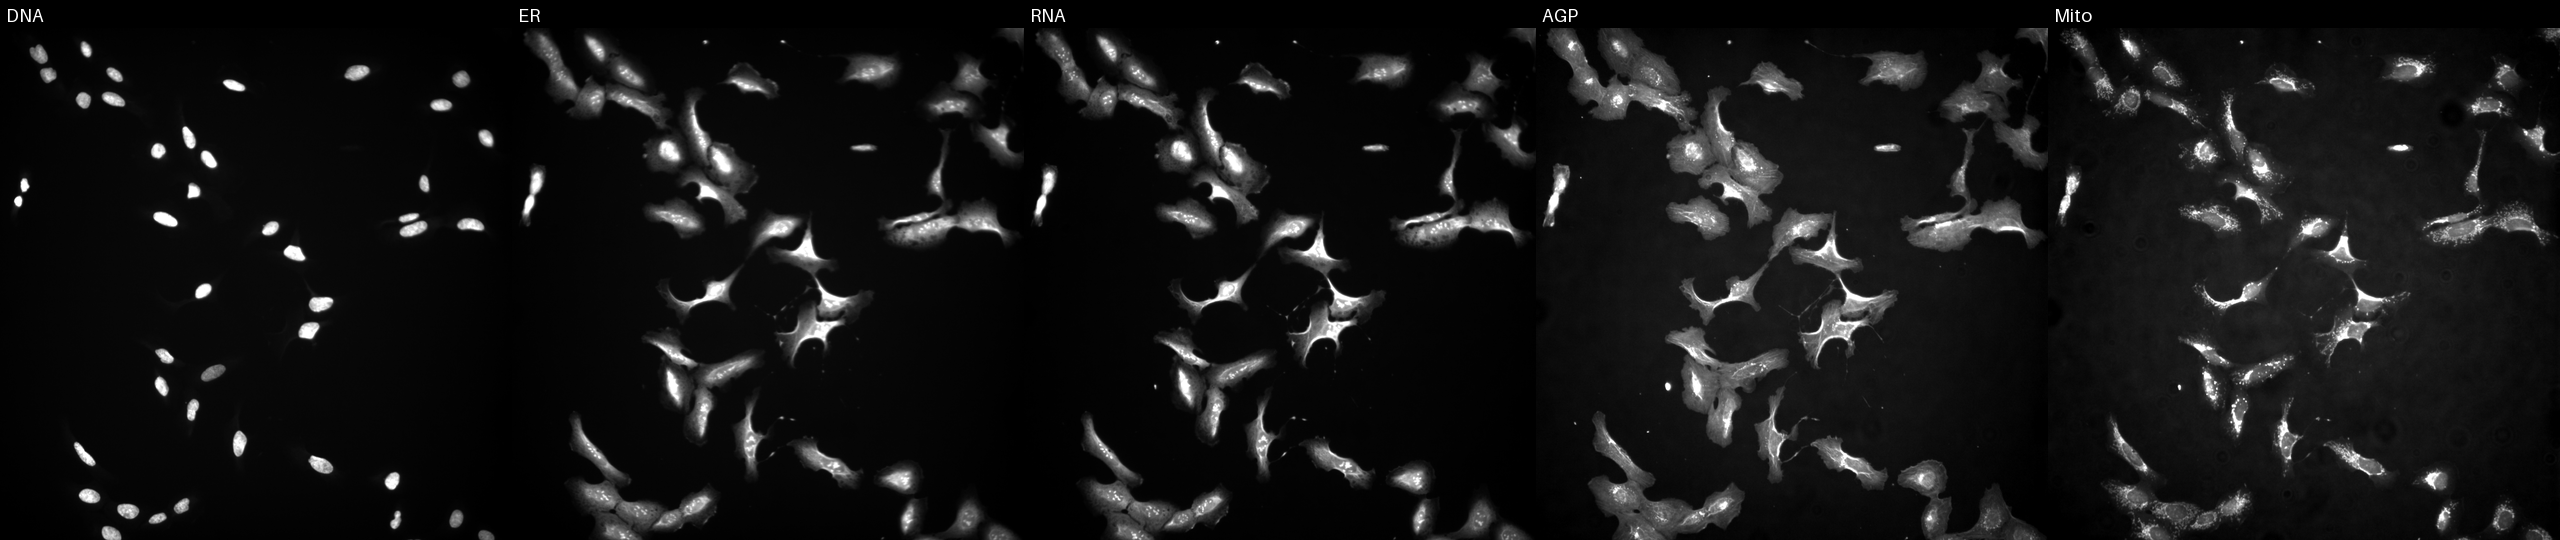
JUMP Cell Painting — ORF plate. U2OS cells with ETS2 overexpressed (ORF) (JUMP id JCP2022_909721). From left to right: DNA (nuclei); ER (endoplasmic reticulum); RNA (nucleoli and cytoplasmic RNA); AGP (actin cytoskeleton, Golgi, and plasma membrane); Mito (mitochondria).